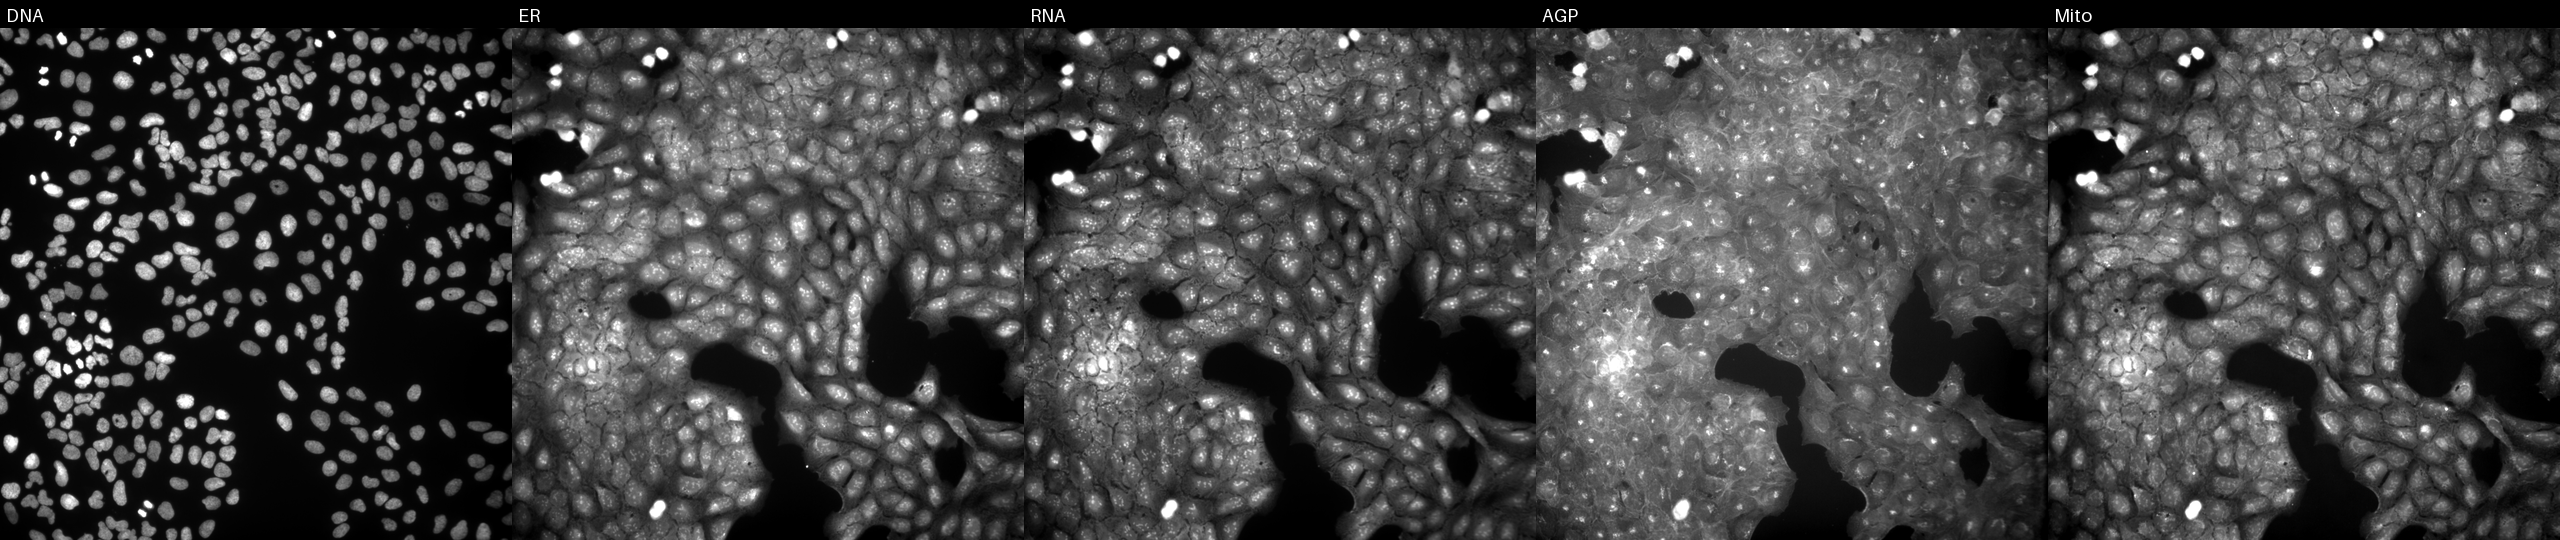
High-content fluorescence microscopy (Cell Painting). Cell line: U2OS. Perturbation: treated with a small-molecule compound (InChIKey RPDNOGDHYBUAKL-UHFFFAOYSA-N). The five panels, left to right, show Hoechst 33342, concanavalin A, SYTO 14, phalloidin and WGA, MitoTracker.